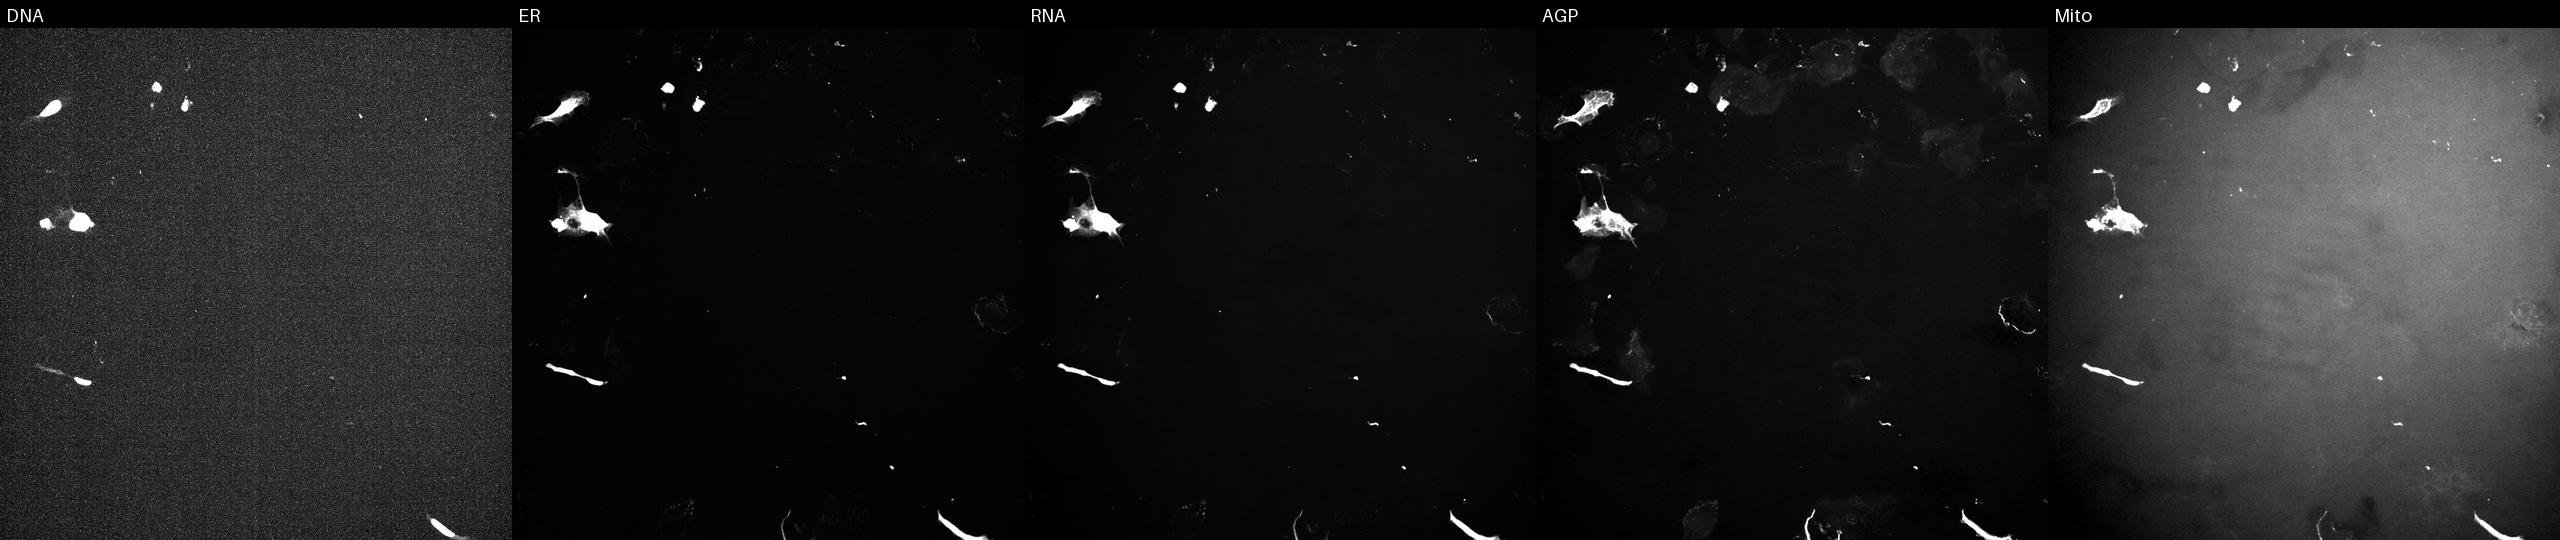
This image strip shows the five Cell Painting channels for a single field of U2OS cells exposed to a small-molecule compound. From left to right: Hoechst 33342, concanavalin A, SYTO 14, phalloidin and WGA, MitoTracker.